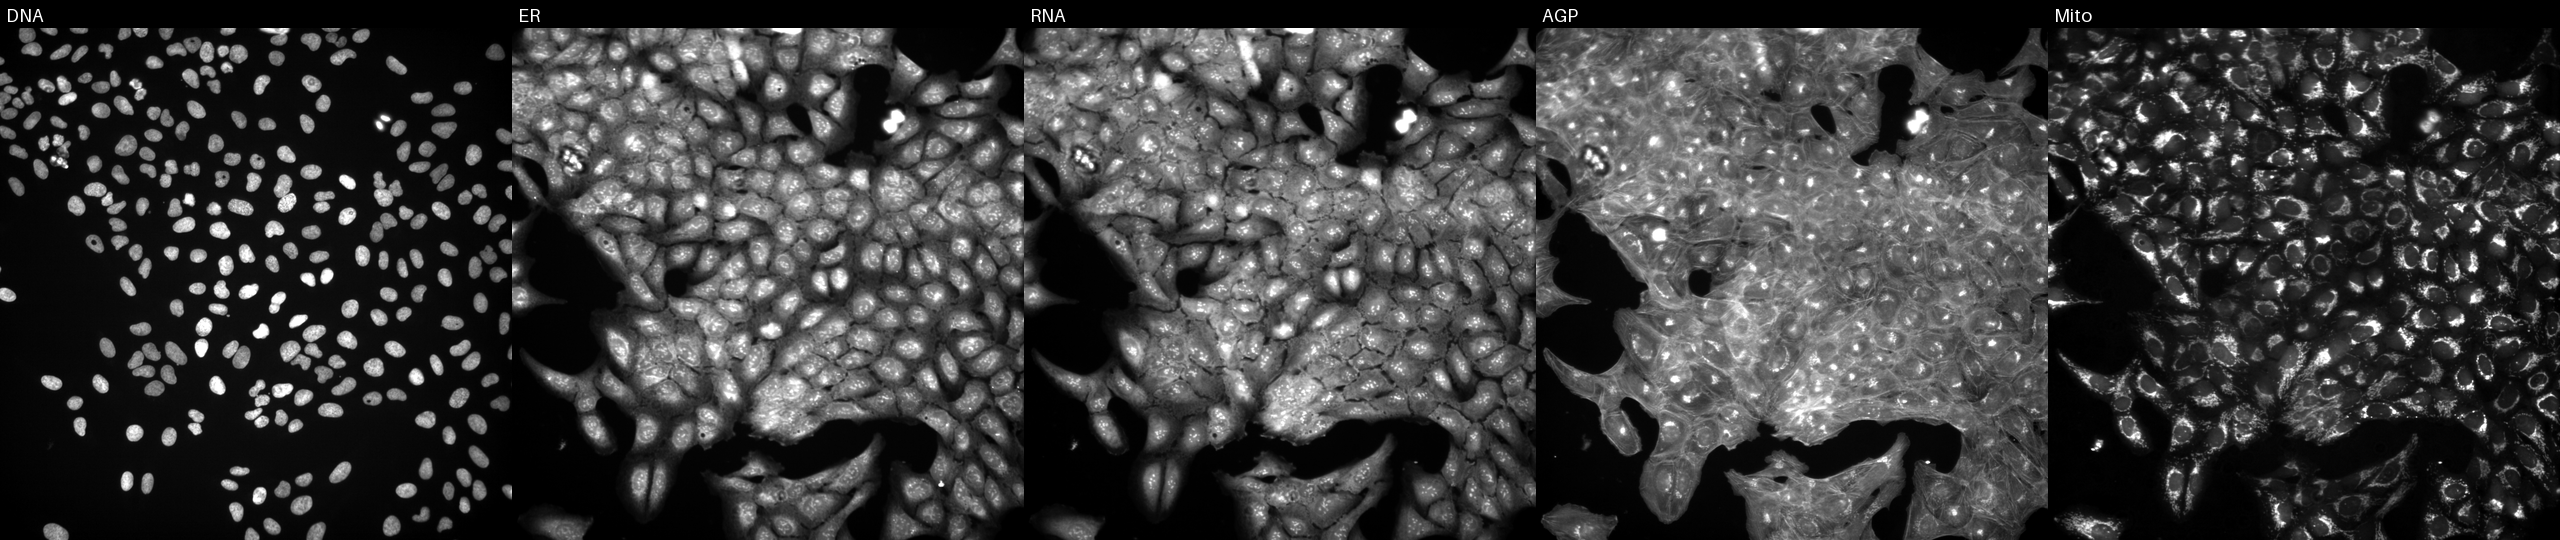
Five-channel Cell Painting image of U2OS cells treated with a small-molecule compound (InChIKey NDNKNUMSTIMSHQ-UHFFFAOYSA-N). From left to right: DNA (nuclei); ER (endoplasmic reticulum); RNA (nucleoli and cytoplasmic RNA); AGP (actin cytoskeleton, Golgi, and plasma membrane); Mito (mitochondria).